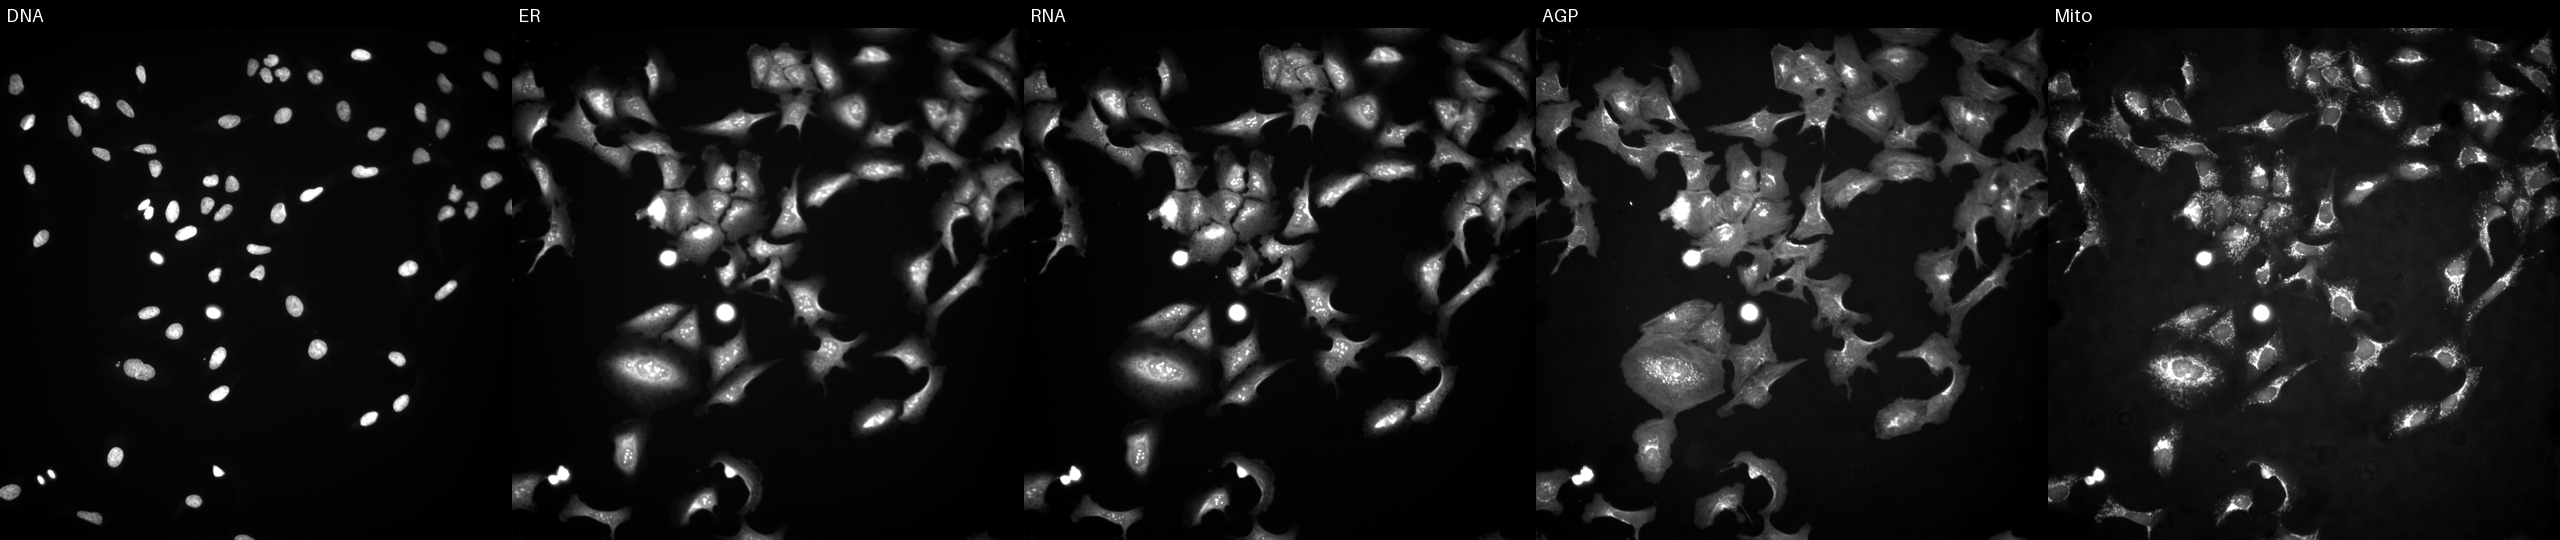
Five-channel Cell Painting image of U2OS cells overexpressing SPRY2 via ORF transduction (JUMP id JCP2022_902224). Channels (left→right): DNA, ER, RNA, AGP, and Mito.